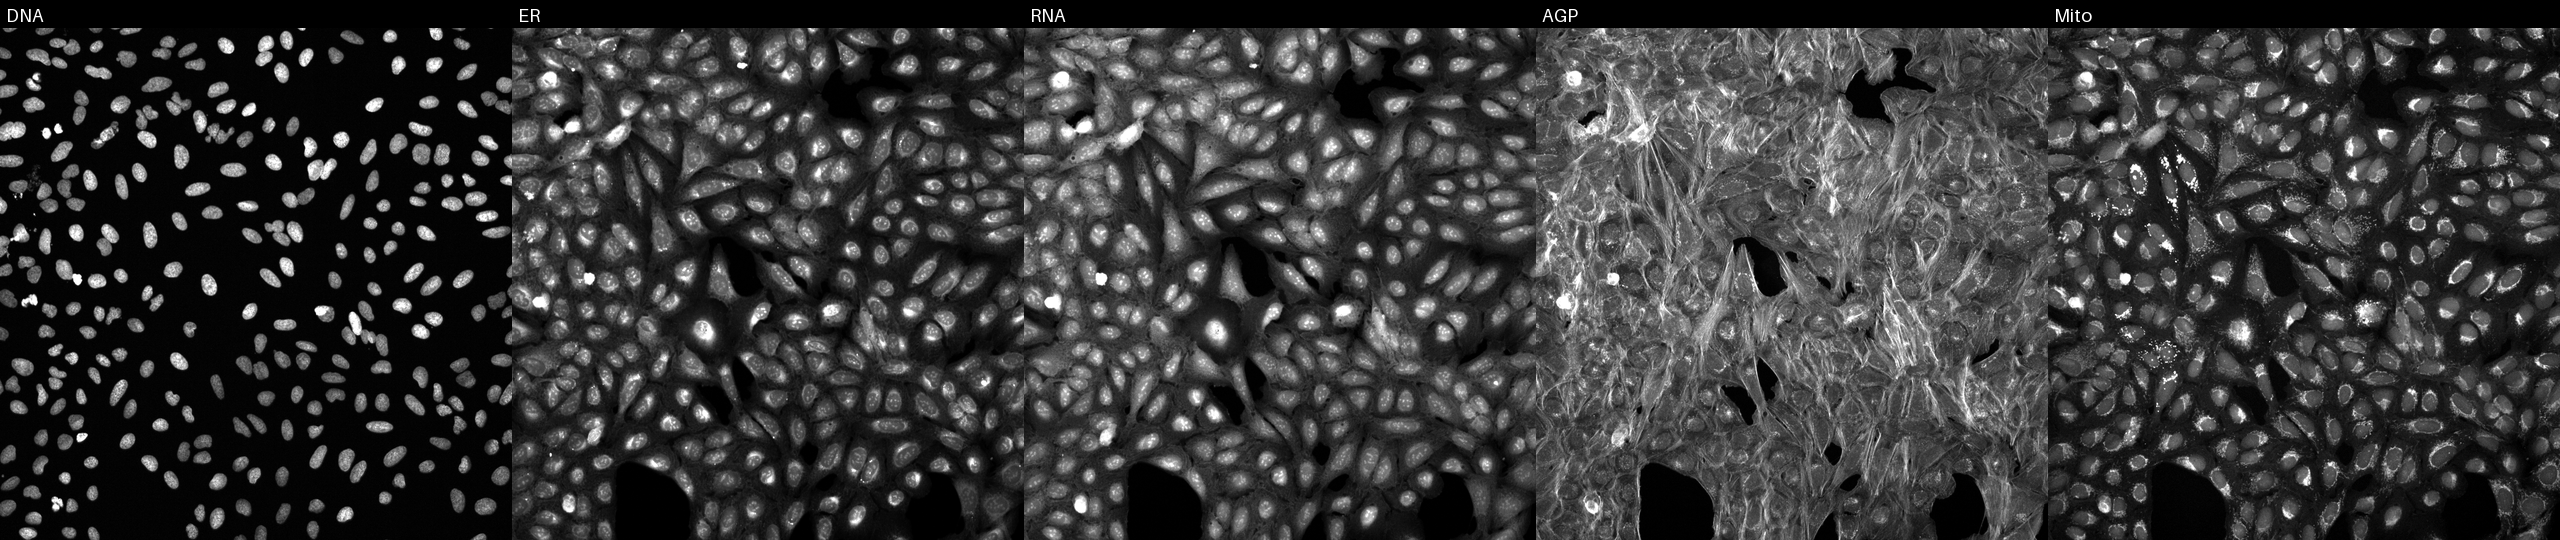
Panels show, left to right, Hoechst 33342, concanavalin A, SYTO 14, phalloidin and WGA, MitoTracker. U2OS osteosarcoma cells exposed to a small-molecule compound (InChIKey MVCQKIKWYUURMU-UHFFFAOYSA-N). Cell Painting assay, JUMP-CP dataset. Source 6, plate 110000294901, well G11.